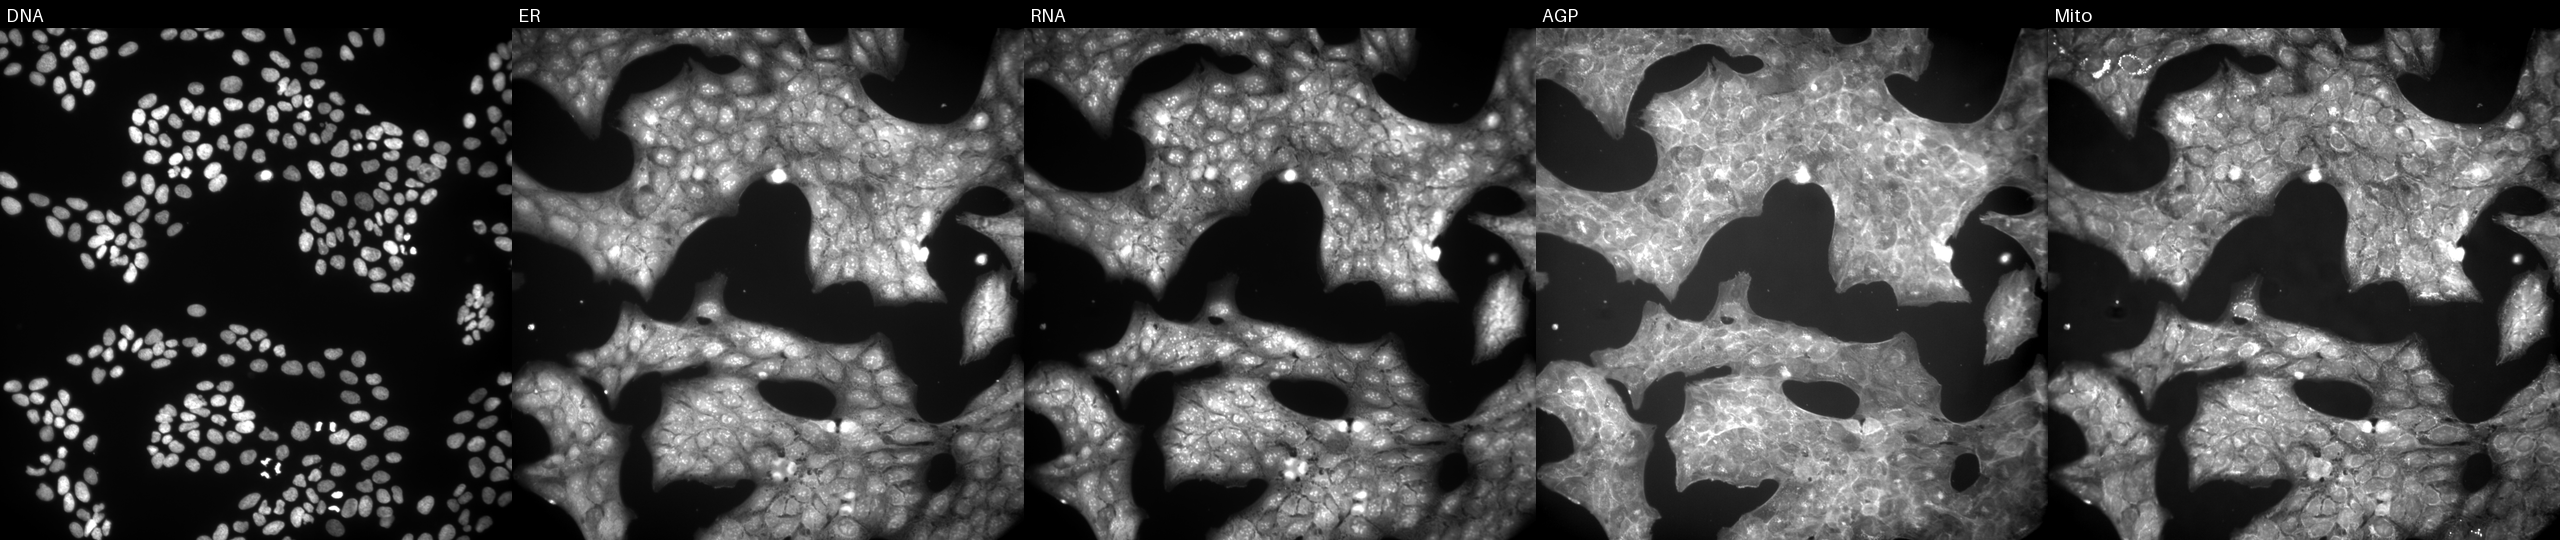
U2OS cells, Cell Painting assay, exposed to a small-molecule compound (InChIKey IBCXZJCWDGCXQT-UHFFFAOYSA-N) (JUMP id JCP2022_033954). Panels show, left to right, Hoechst 33342, concanavalin A, SYTO 14, phalloidin and WGA, MitoTracker. Each panel is percentile-stretched 16-bit fluorescence.